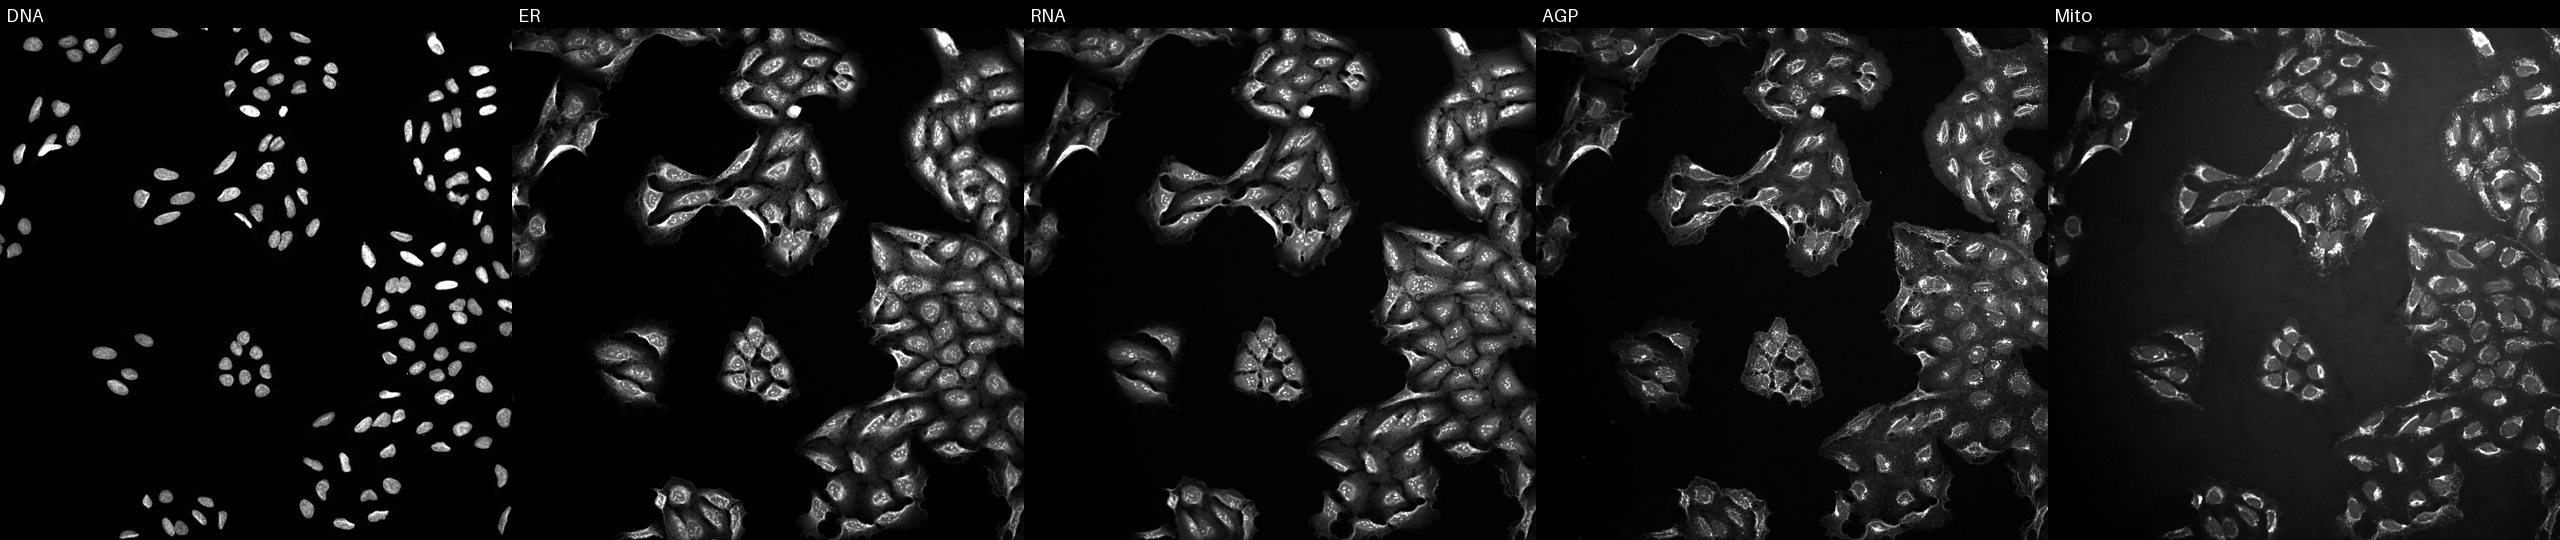
This image strip shows the five Cell Painting channels for a single field of U2OS cells exposed to DMSO alone as a negative control (JUMP id JCP2022_033924). Panels show, left to right, DNA (nuclei); ER (endoplasmic reticulum); RNA (nucleoli and cytoplasmic RNA); AGP (actin cytoskeleton, Golgi, and plasma membrane); Mito (mitochondria). Source 10, plate Dest210803-153958, well D22.